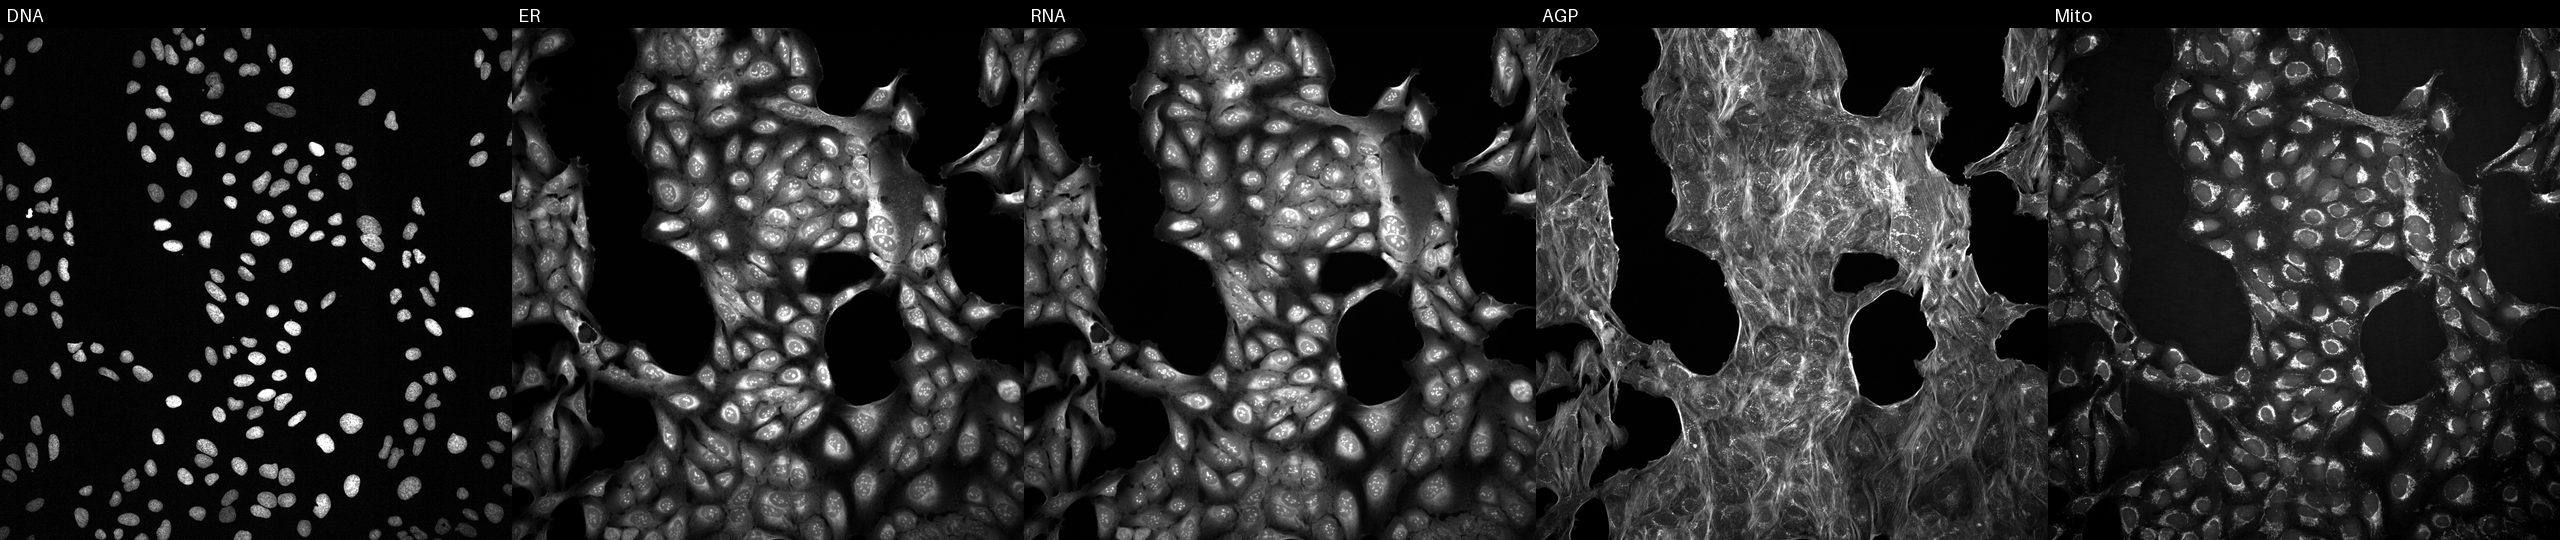
JUMP Cell Painting — COMPOUND plate. U2OS cells exposed to DMSO alone as a negative control (JUMP id JCP2022_033924). Panels show, left to right, DNA, ER, RNA, AGP, and Mito. Source 2, plate 1053601756, well C23.